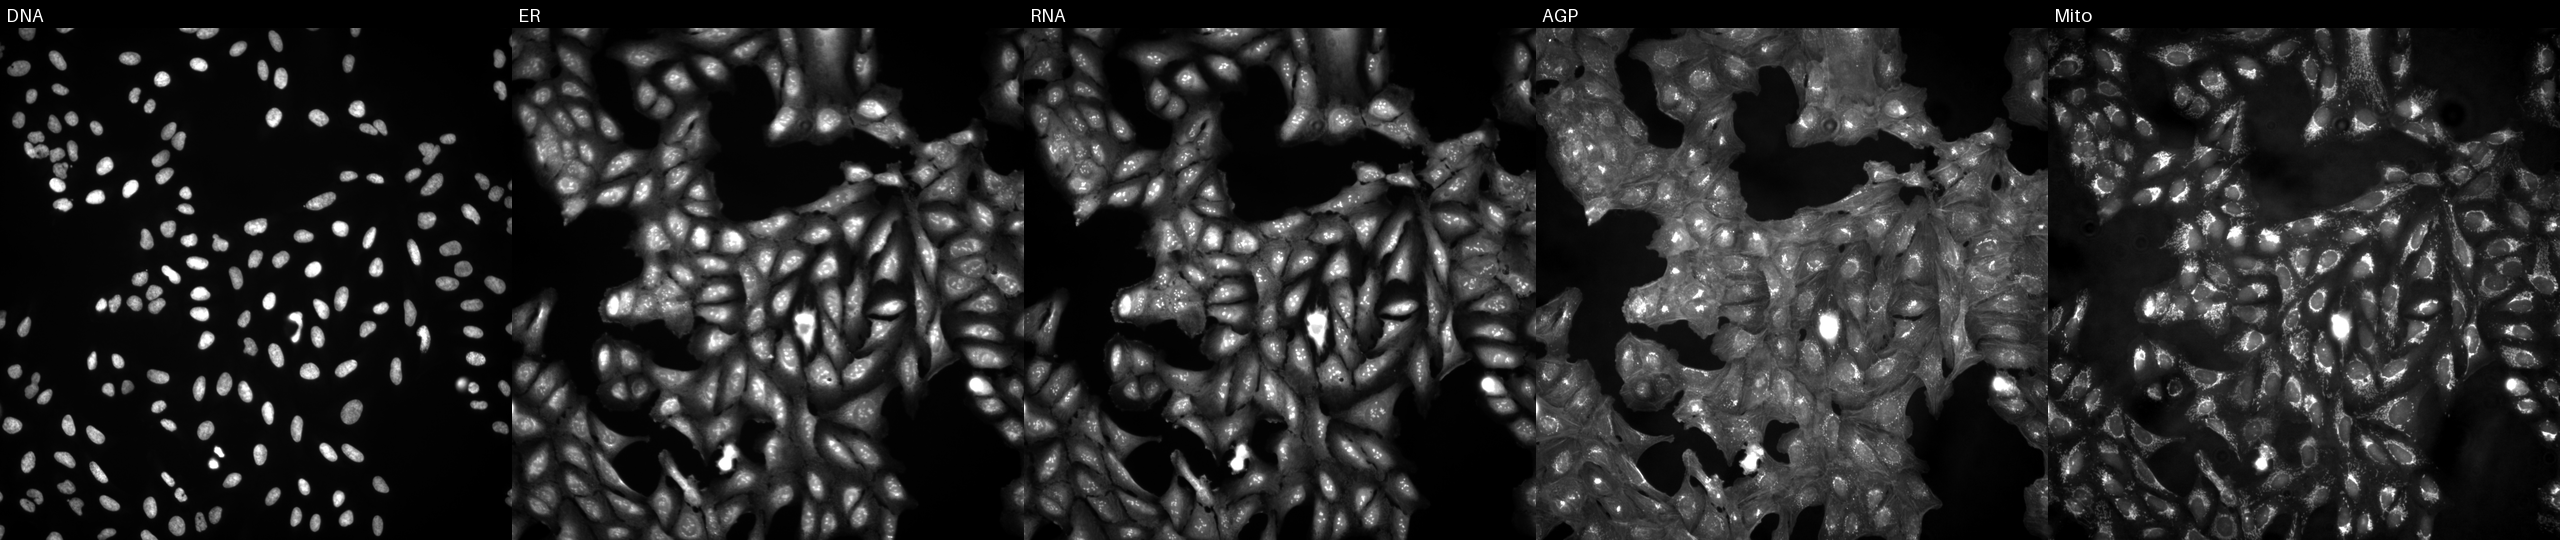
Five-channel Cell Painting image of U2OS cells untreated (empty-well control) (JUMP id JCP2022_999999). Channels (left→right): Hoechst 33342, concanavalin A, SYTO 14, phalloidin and WGA, MitoTracker. Source 4, plate BR00123946, well B06.